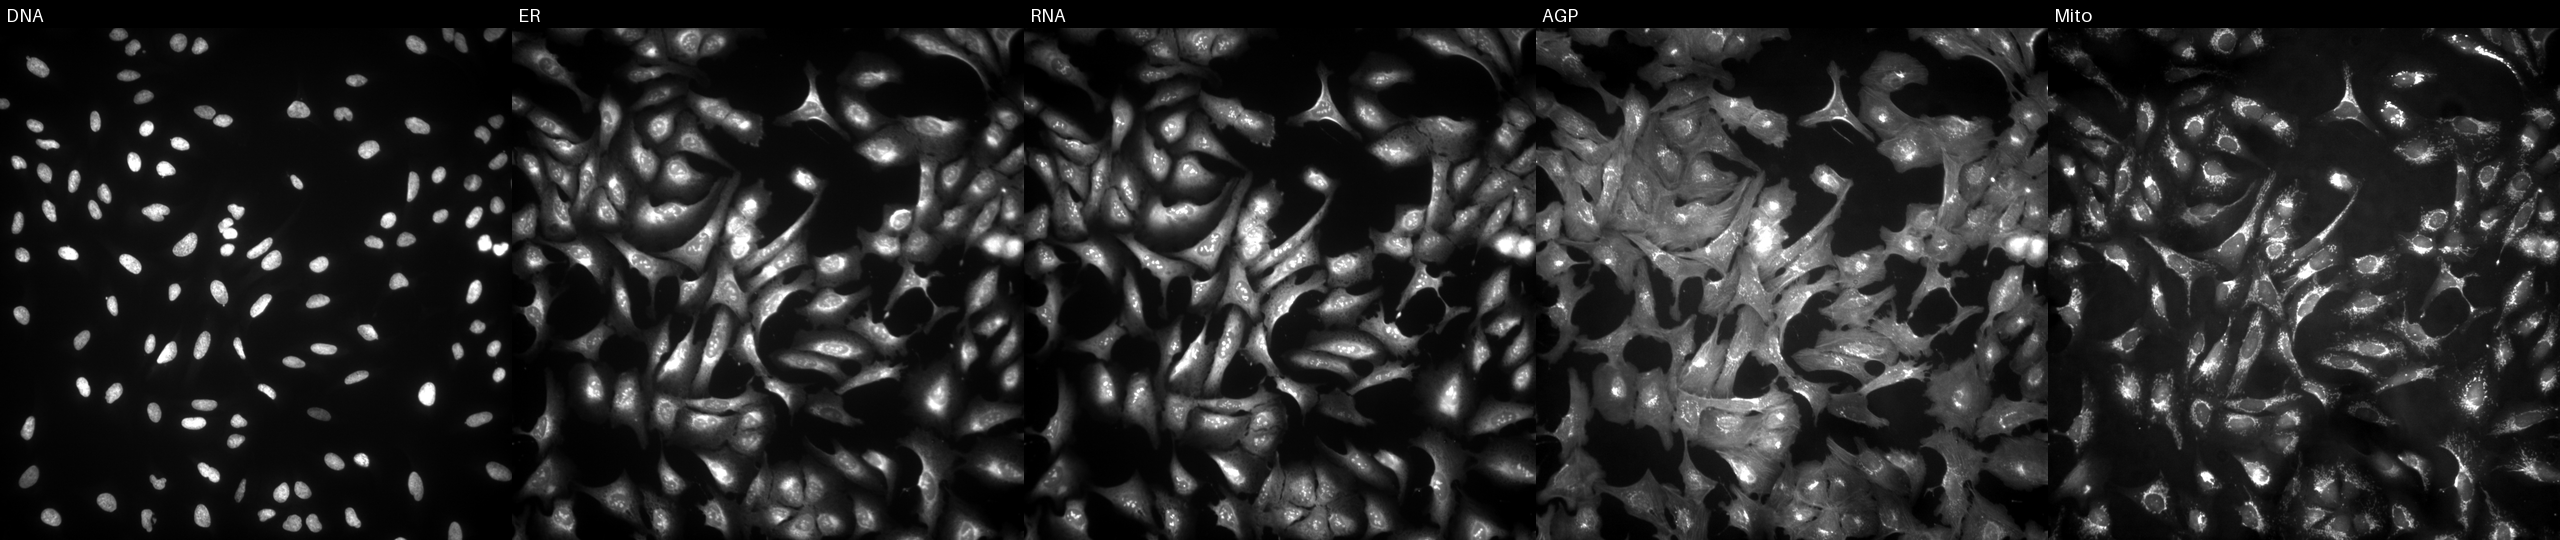
JUMP Cell Painting — ORF plate. U2OS cells overexpressing FBXW2 via ORF transduction (JUMP id JCP2022_902749). Panels show, left to right, DNA (nuclei); ER (endoplasmic reticulum); RNA (nucleoli and cytoplasmic RNA); AGP (actin cytoskeleton, Golgi, and plasma membrane); Mito (mitochondria). Source 4, plate BR00123506, well E21.